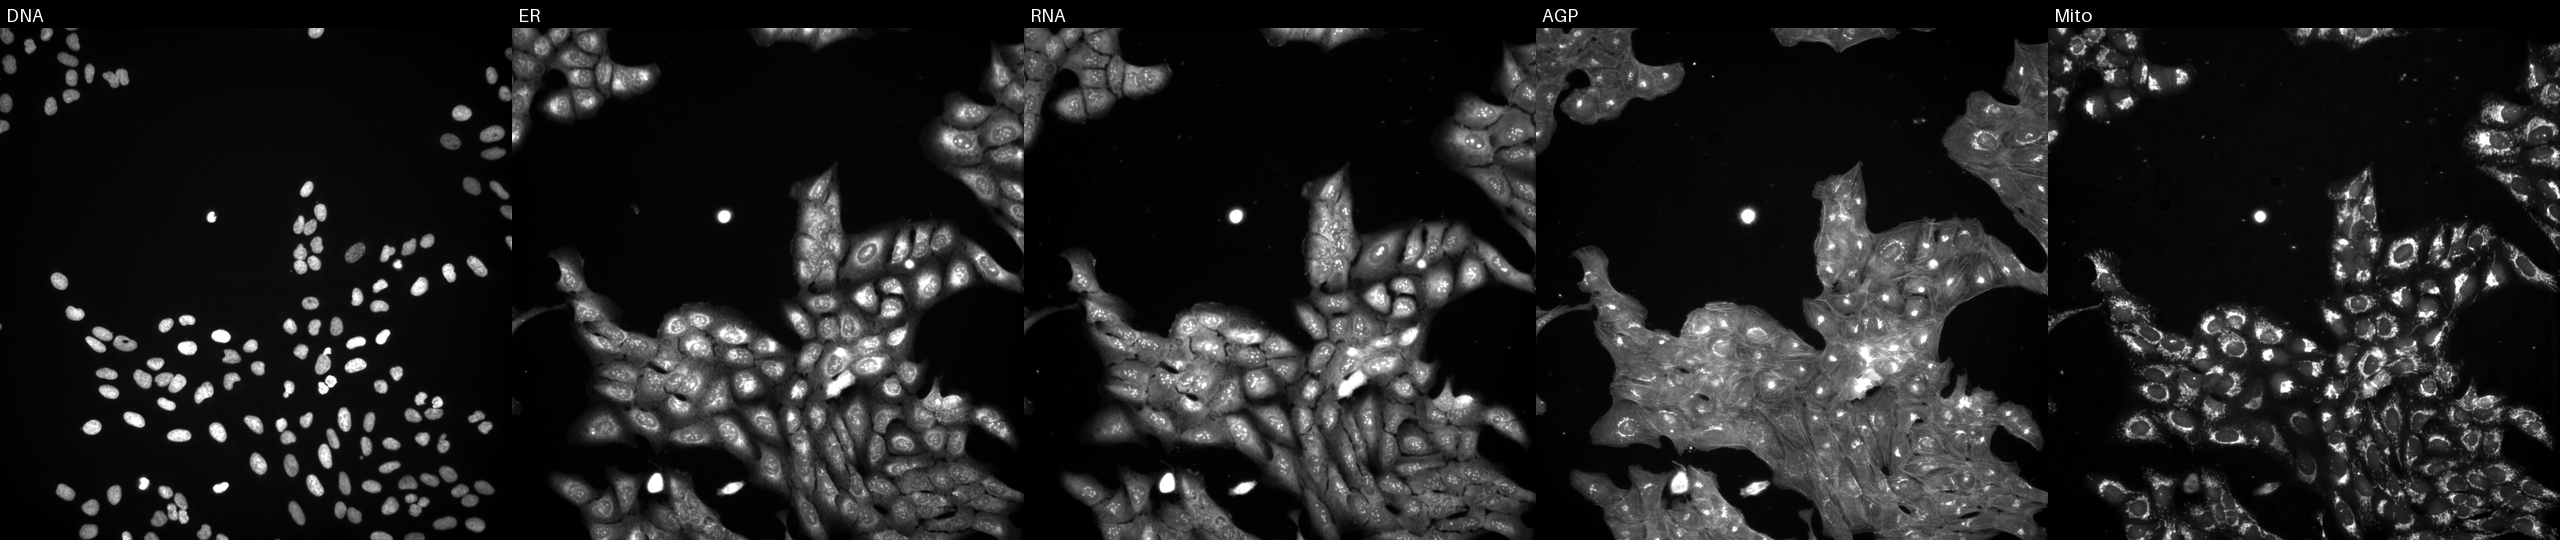
U2OS cells, Cell Painting assay, perturbed with a small-molecule compound (InChIKey IGTJMMDAFLQIPX-UHFFFAOYSA-N) [SMILES: CC(=O)c1cccc(NC(=O)C2CCN(S(=O)(=O)c3cccs3)CC2)c1]. The five panels, left to right, show Hoechst 33342, concanavalin A, SYTO 14, phalloidin and WGA, MitoTracker. Each panel is percentile-stretched 16-bit fluorescence.